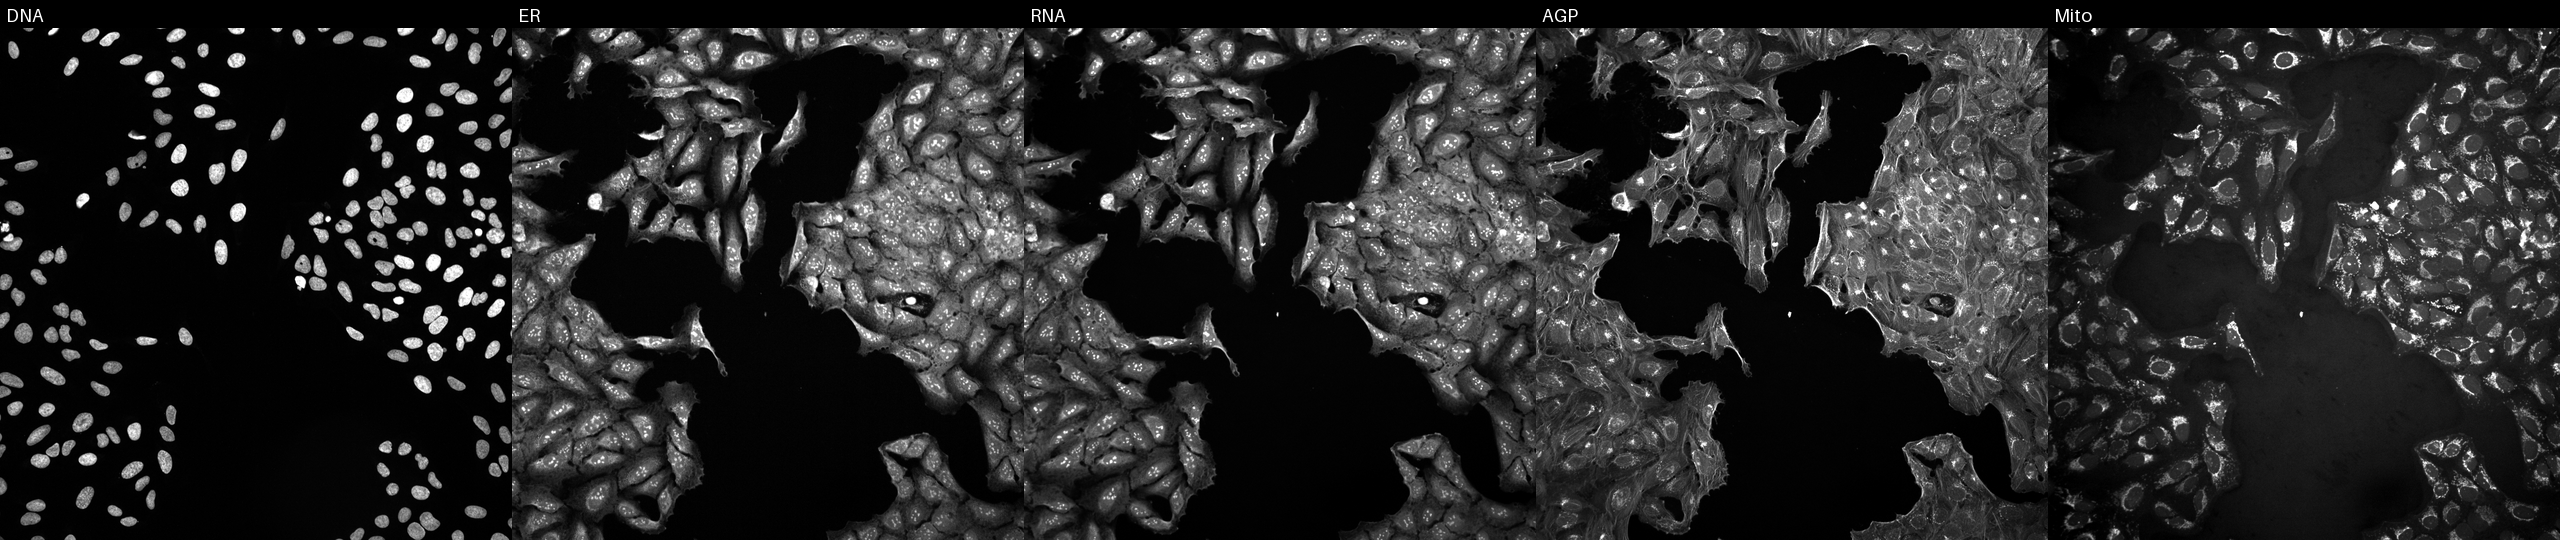
U2OS cells, Cell Painting assay, exposed to a small-molecule compound. The five panels, left to right, show Hoechst 33342, concanavalin A, SYTO 14, phalloidin and WGA, MitoTracker. Each panel is percentile-stretched 16-bit fluorescence.